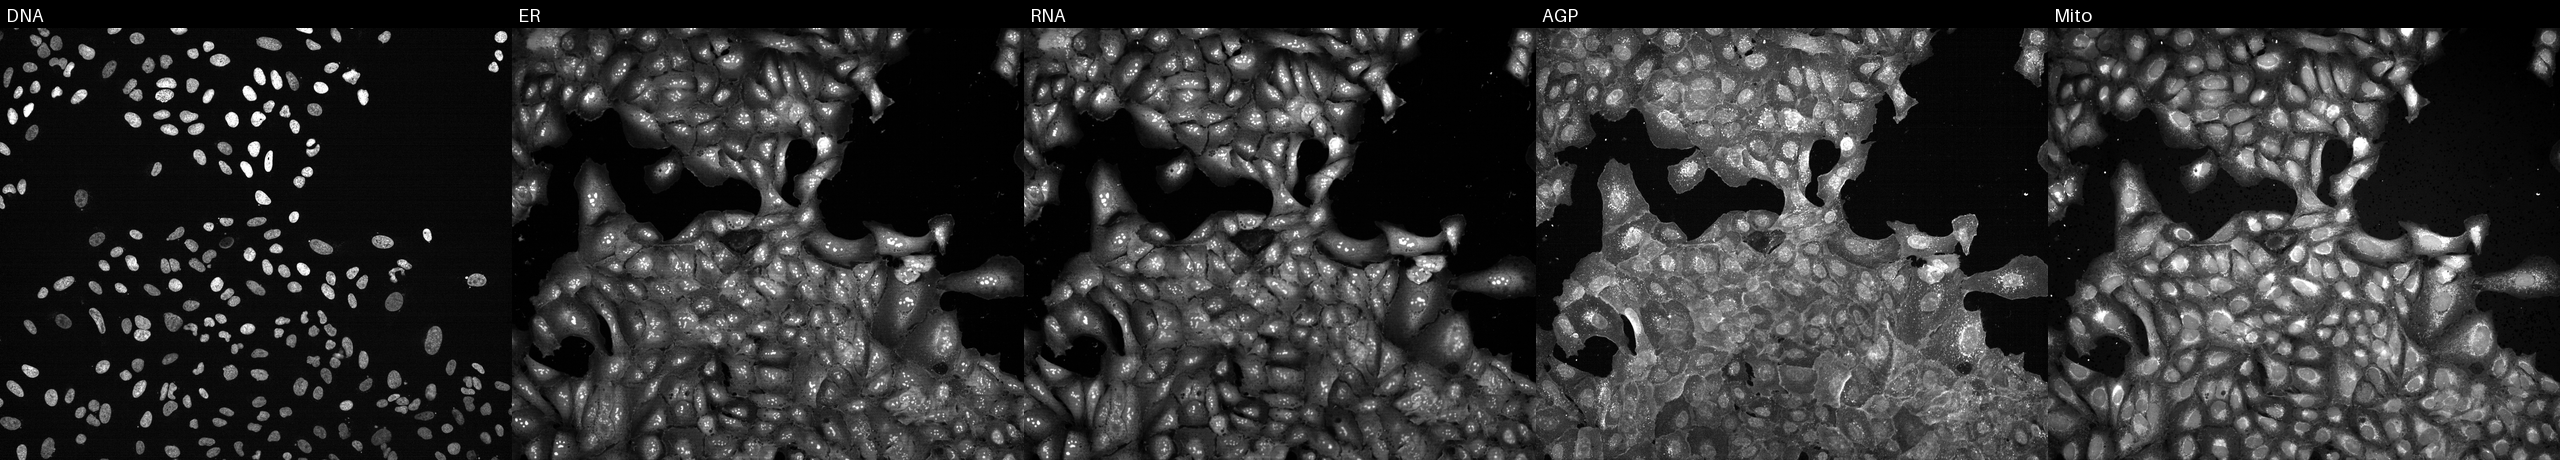
U2OS cells, Cell Painting assay, with KIF5A knocked out by CRISPR (JUMP id JCP2022_803685). Channels (left→right): DNA, ER, RNA, AGP, and Mito. Each panel is percentile-stretched 16-bit fluorescence.